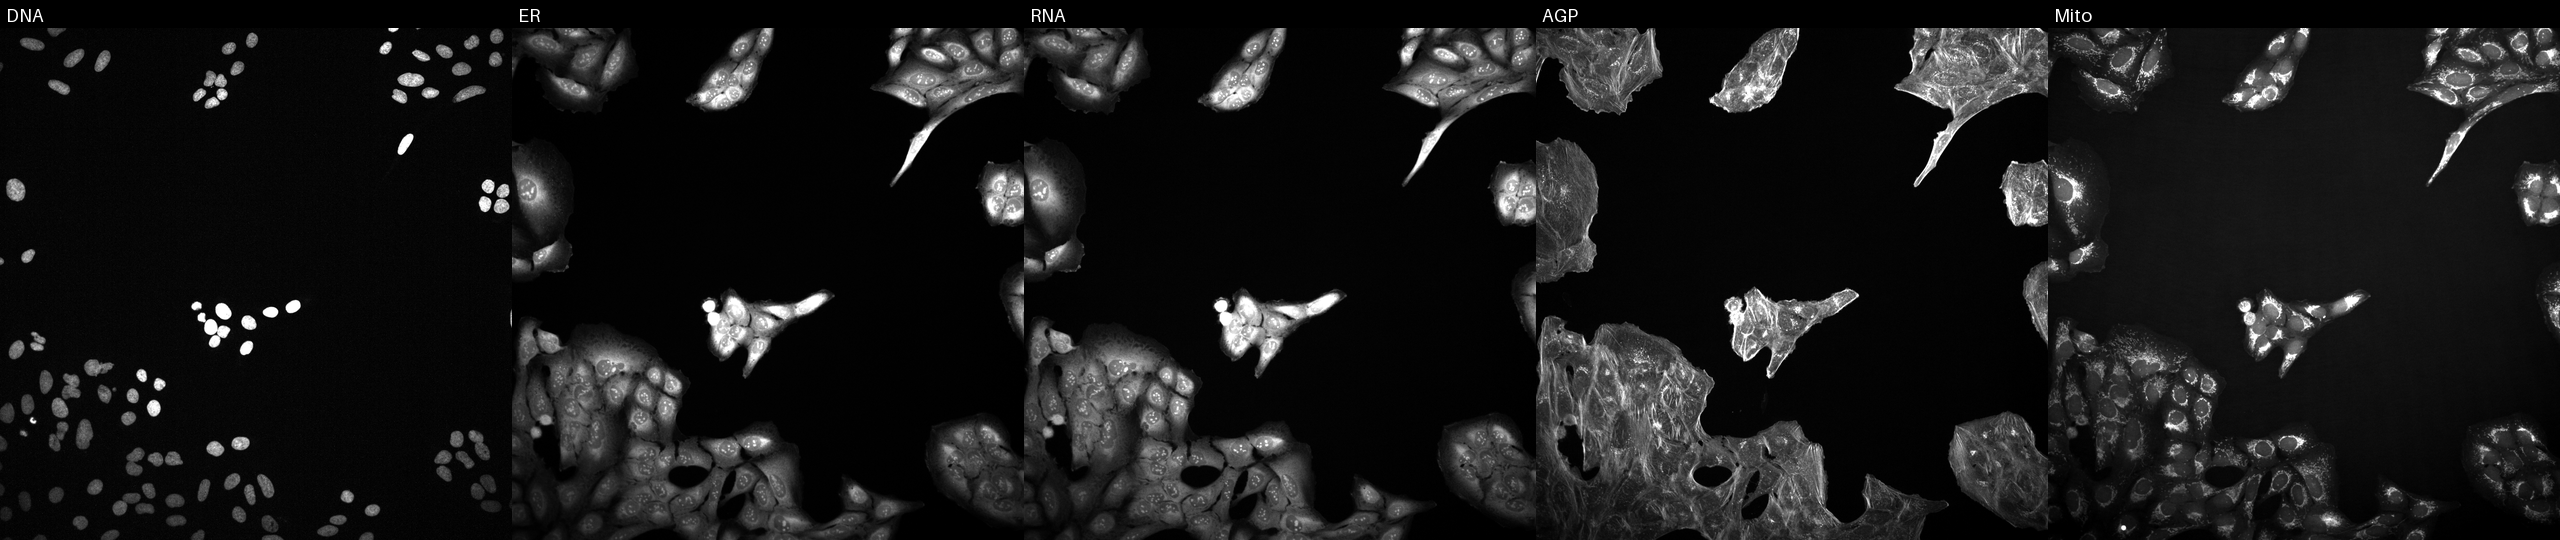
JUMP Cell Painting — TARGET2 plate. U2OS cells treated with a small-molecule compound. The five panels, left to right, show DNA, ER, RNA, AGP, and Mito.